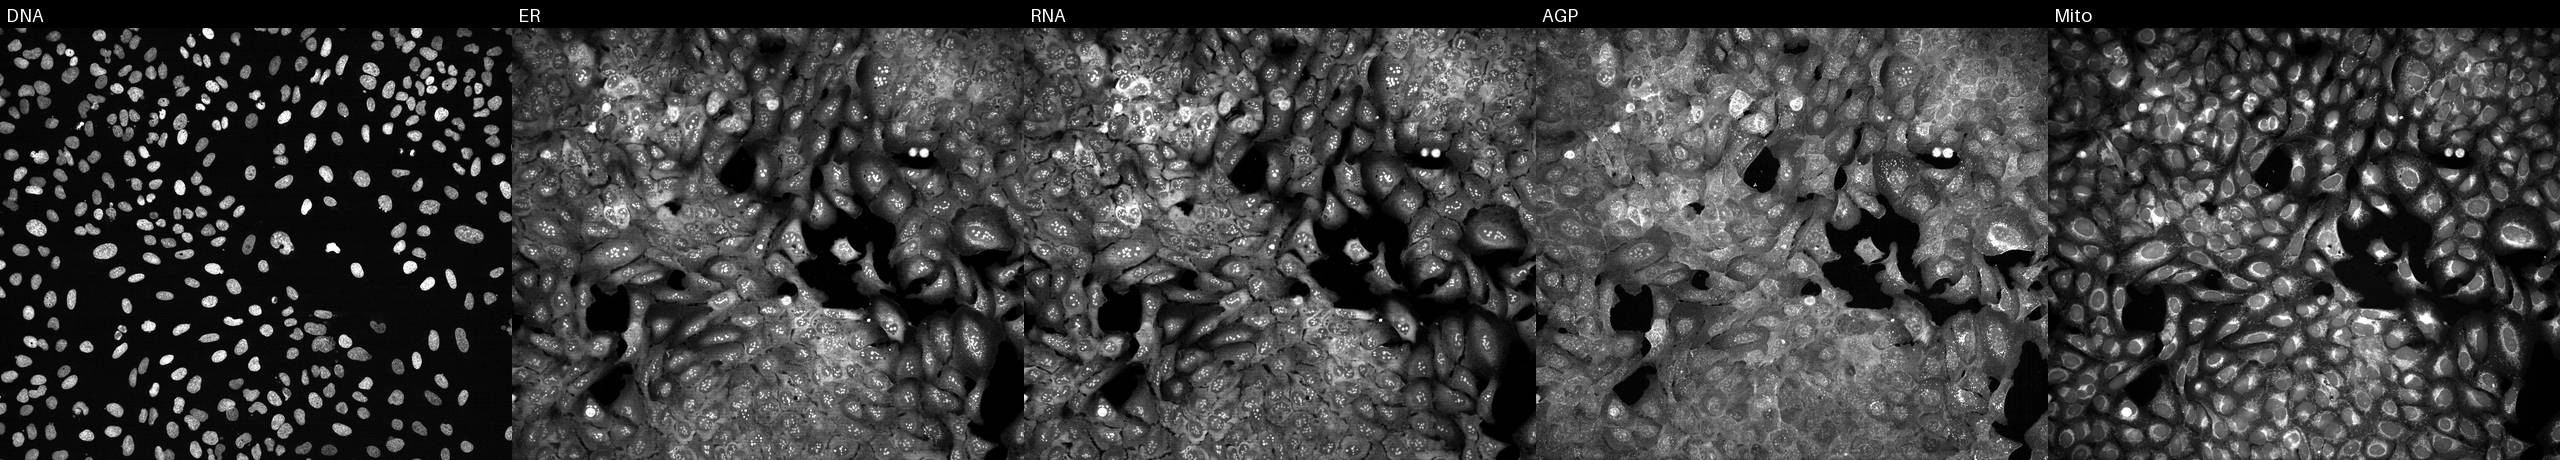
This image strip shows the five Cell Painting channels for a single field of U2OS cells CRISPR-edited to disrupt NECTIN4. The five panels, left to right, show DNA, ER, RNA, AGP, and Mito.